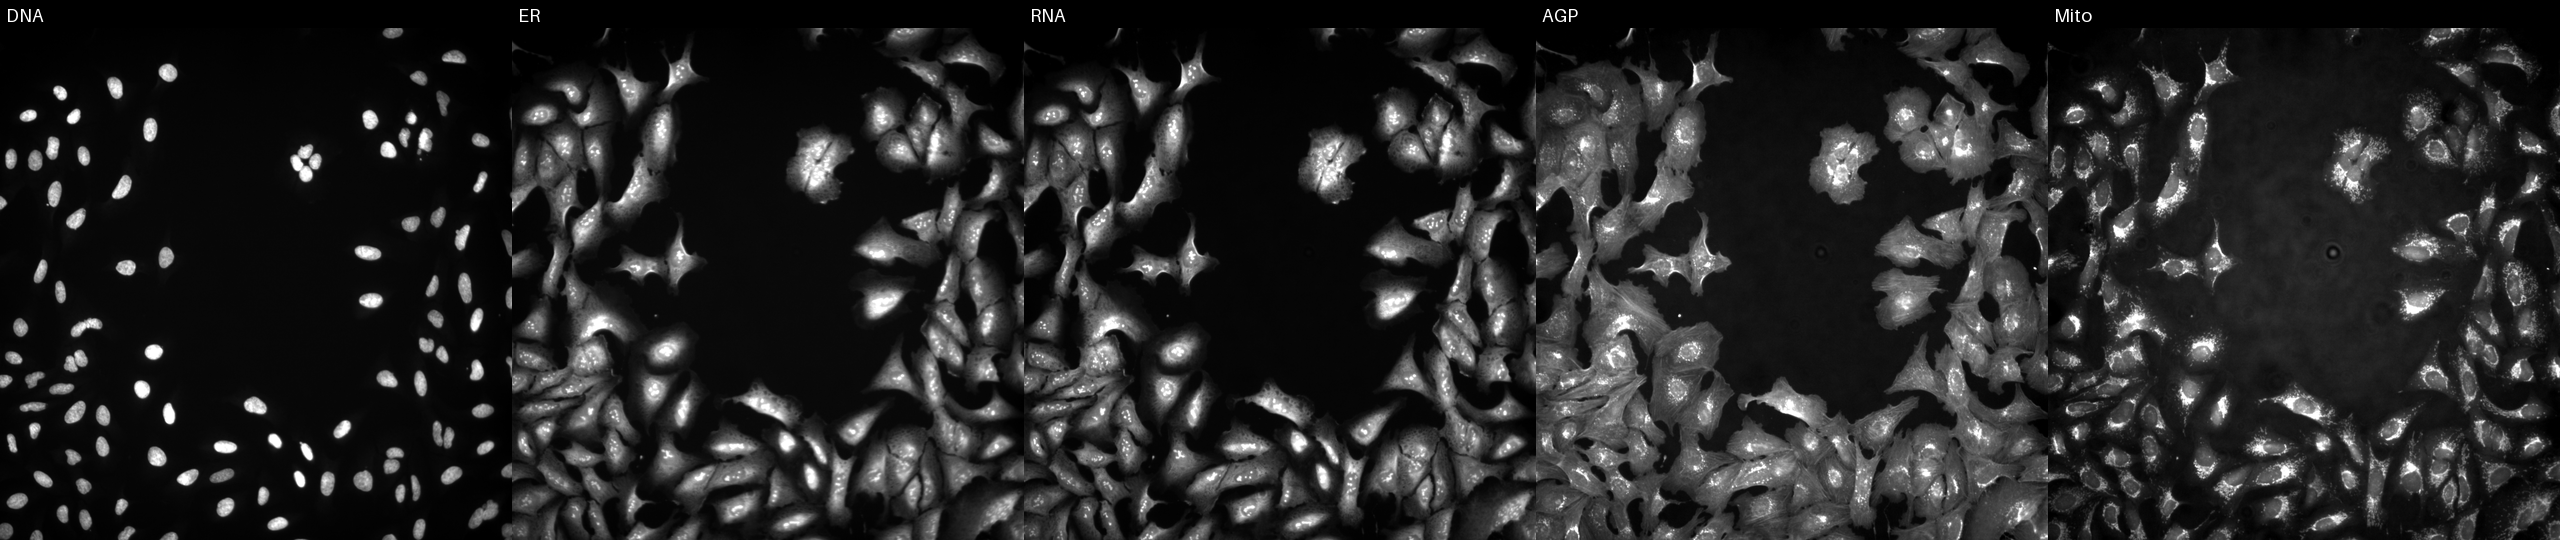
High-content fluorescence microscopy (Cell Painting). Cell line: U2OS. Perturbation: transduced with an ORF construct for ZNF92 (JUMP id JCP2022_909109). From left to right: DNA, ER, RNA, AGP, and Mito. Source 4, plate BR00117035, well N13.